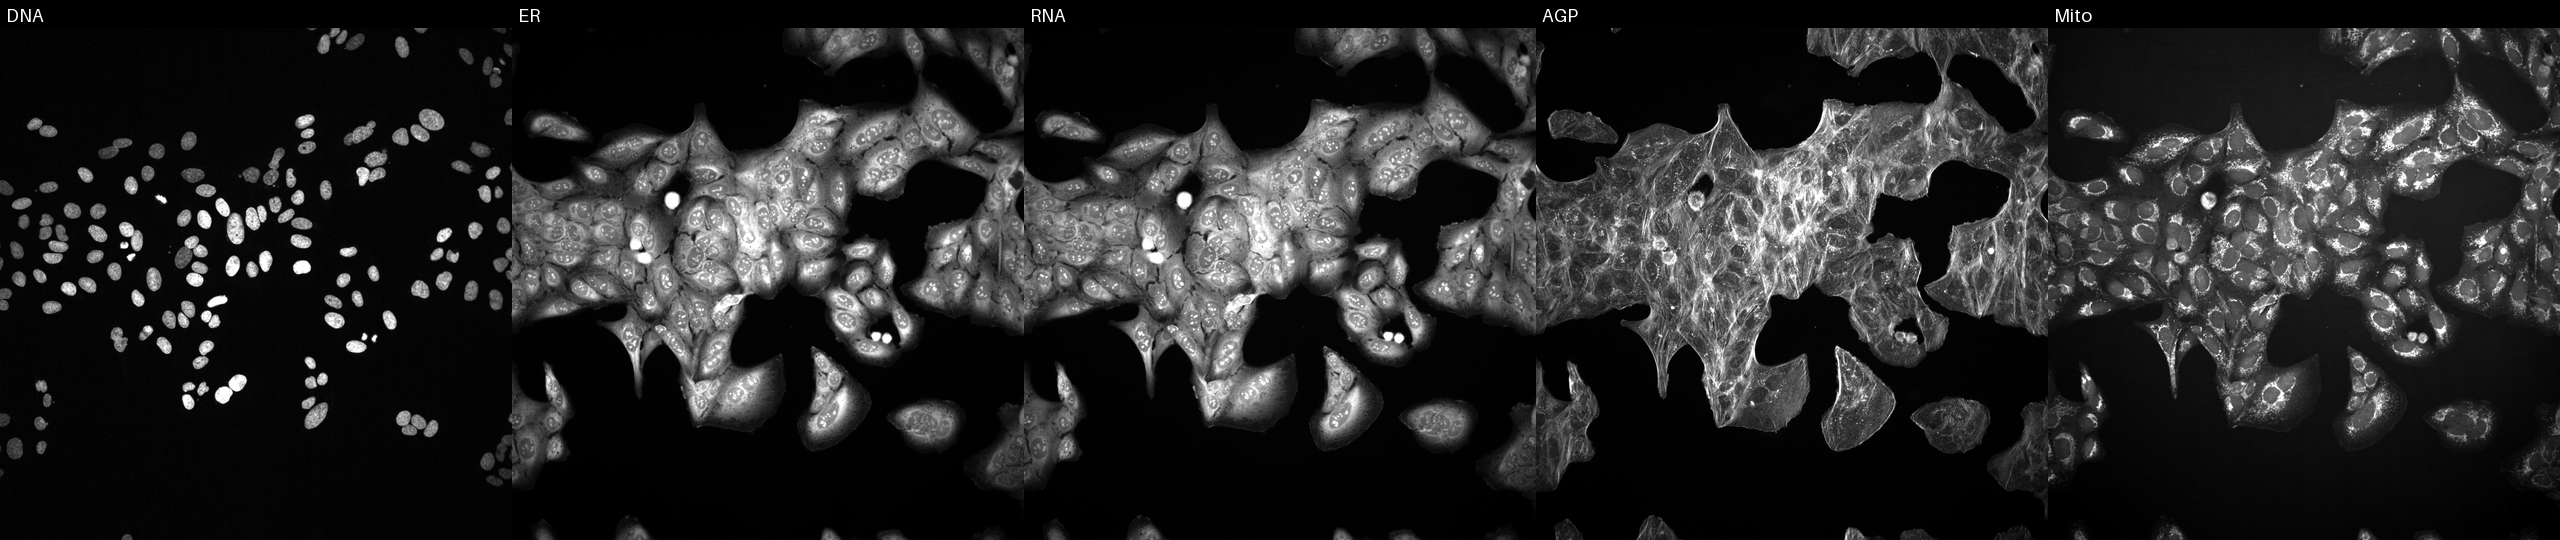
High-content fluorescence microscopy (Cell Painting). Cell line: U2OS. Perturbation: exposed to a small-molecule compound (InChIKey BBDGBGOVJPEFBT-UHFFFAOYSA-N) [SMILES: c1cc(-c2cnn3cc(-c4ccc(N5CCNCC5)cc4)cnc23)c2cccnc2c1]. Panels show, left to right, Hoechst 33342, concanavalin A, SYTO 14, phalloidin and WGA, MitoTracker.